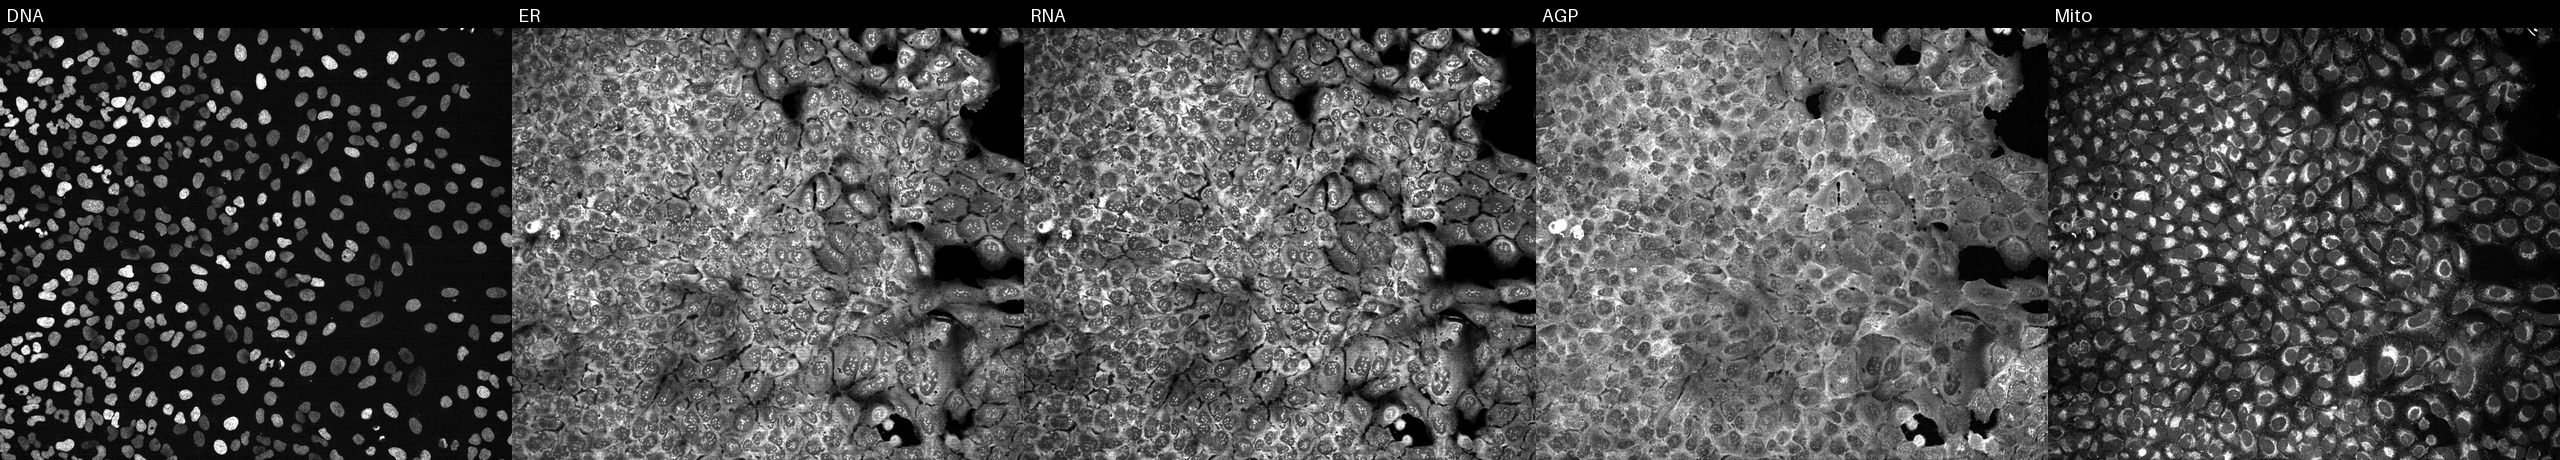
U2OS cells, Cell Painting assay, CRISPR-edited to disrupt DCT (JUMP id JCP2022_801698). From left to right: DNA, ER, RNA, AGP, and Mito. Each panel is percentile-stretched 16-bit fluorescence. Source 13, plate CP-CC9-R3-01, well C16.